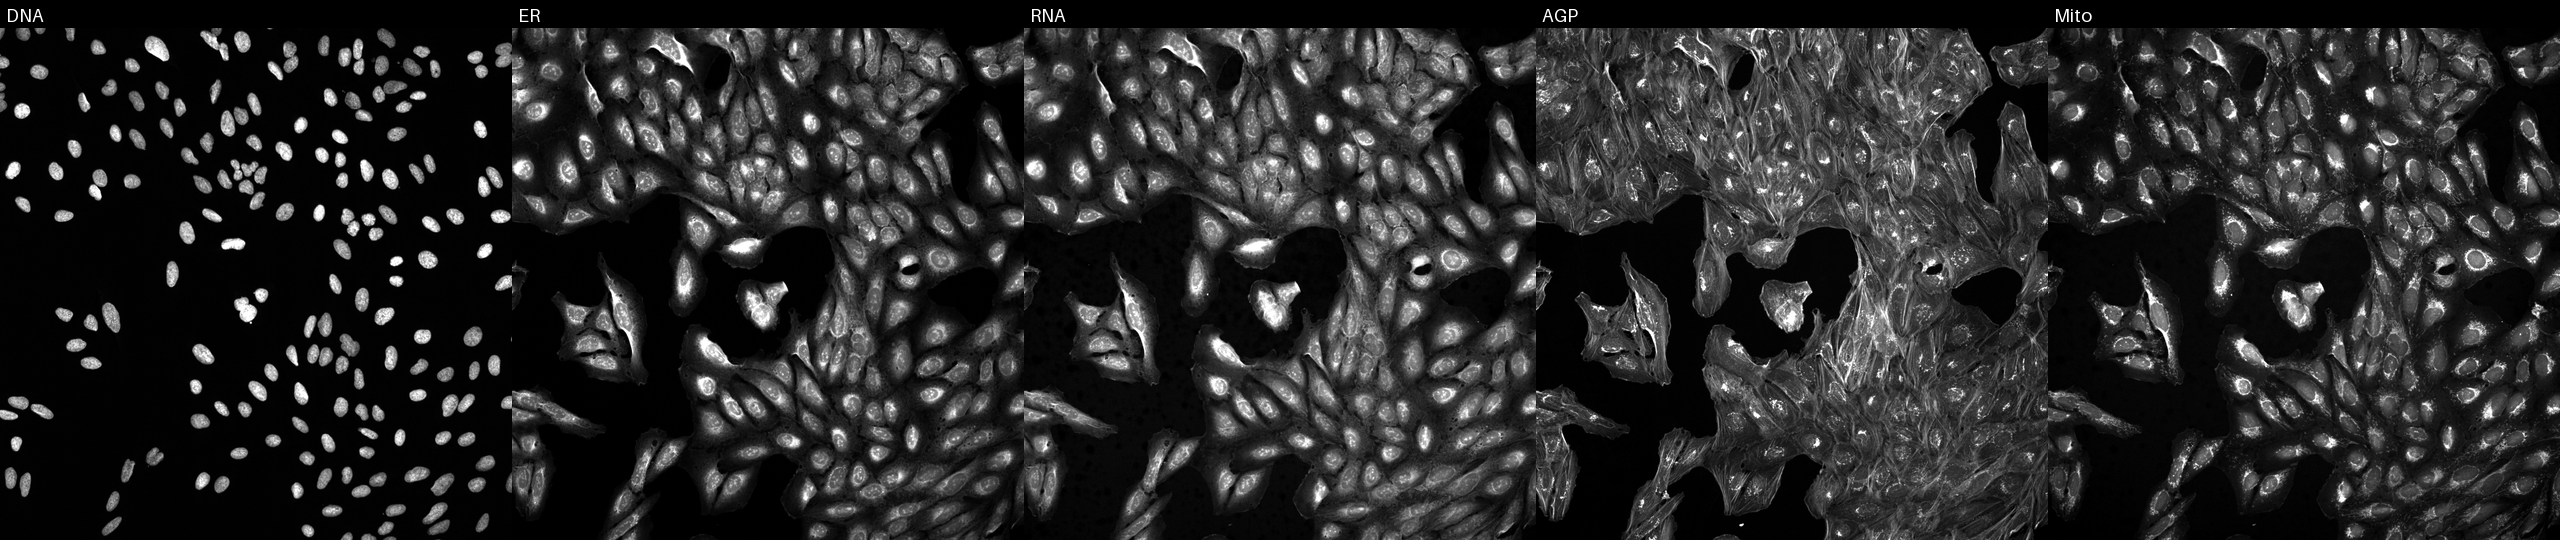
Five-channel Cell Painting image of U2OS cells perturbed with a small-molecule compound (InChIKey BOFQWVMAQOTZIW-UHFFFAOYSA-N). The five panels, left to right, show Hoechst 33342, concanavalin A, SYTO 14, phalloidin and WGA, MitoTracker. Source 5, plate ACPJUM012, well D04.